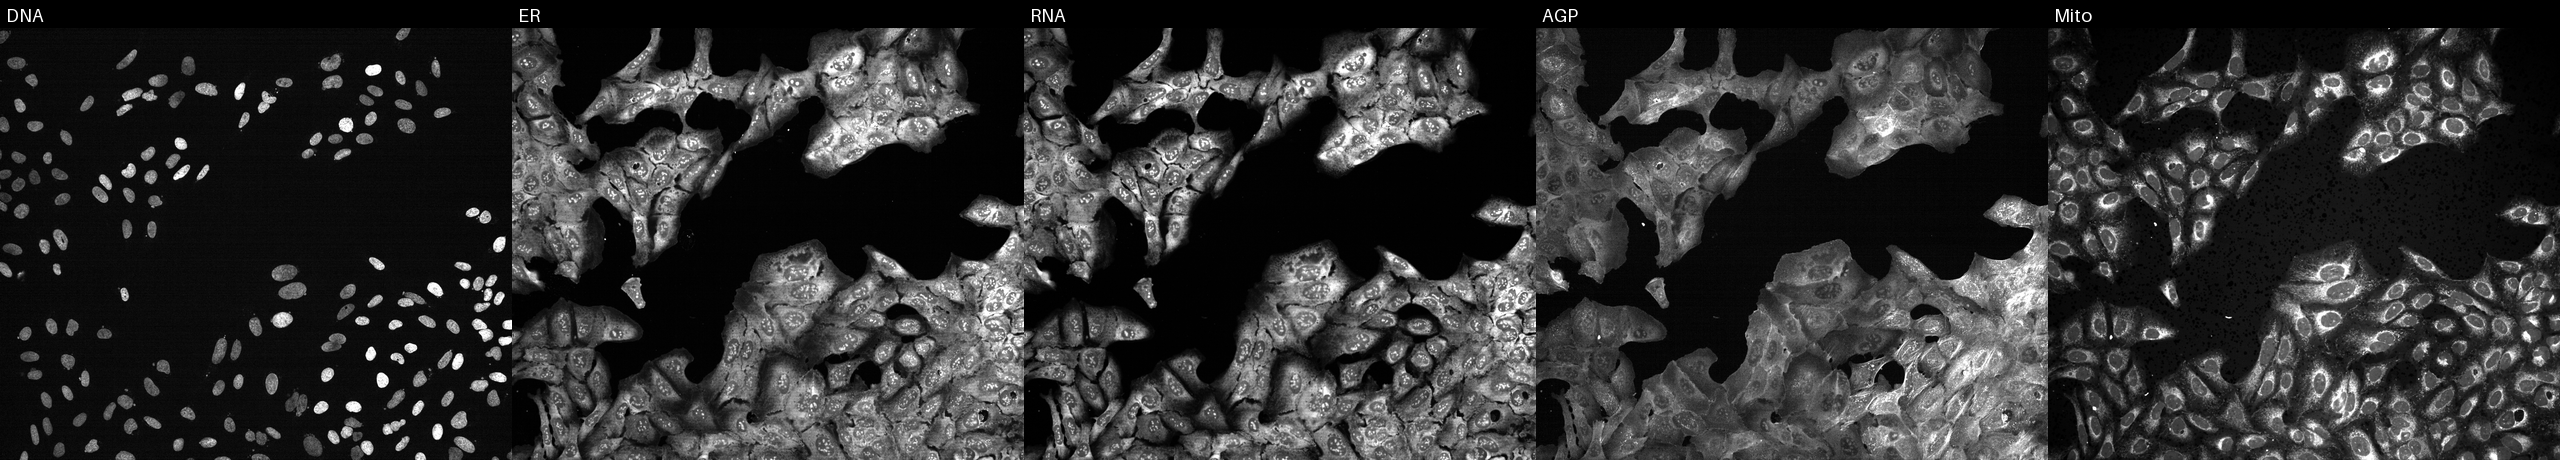
U2OS cells, Cell Painting assay, CRISPR-edited to disrupt FGF1 (JUMP id JCP2022_802375). The five panels, left to right, show DNA, ER, RNA, AGP, and Mito. Each panel is percentile-stretched 16-bit fluorescence.